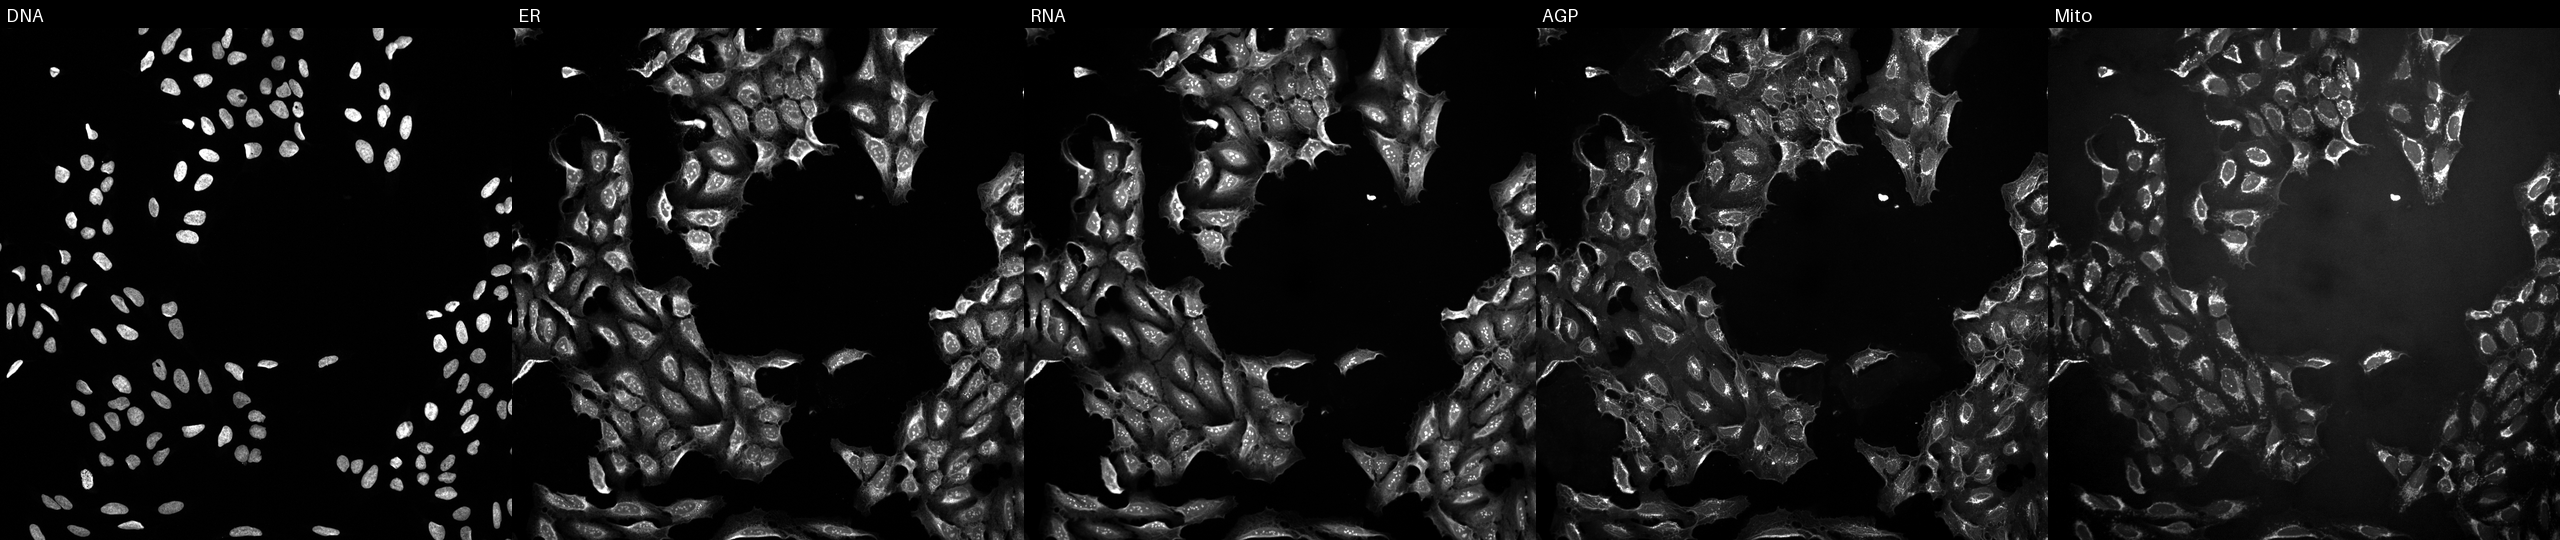
Panels show, left to right, Hoechst 33342, concanavalin A, SYTO 14, phalloidin and WGA, MitoTracker. U2OS osteosarcoma cells exposed to DMSO alone as a negative control (JUMP id JCP2022_033924). Cell Painting assay, JUMP-CP dataset.